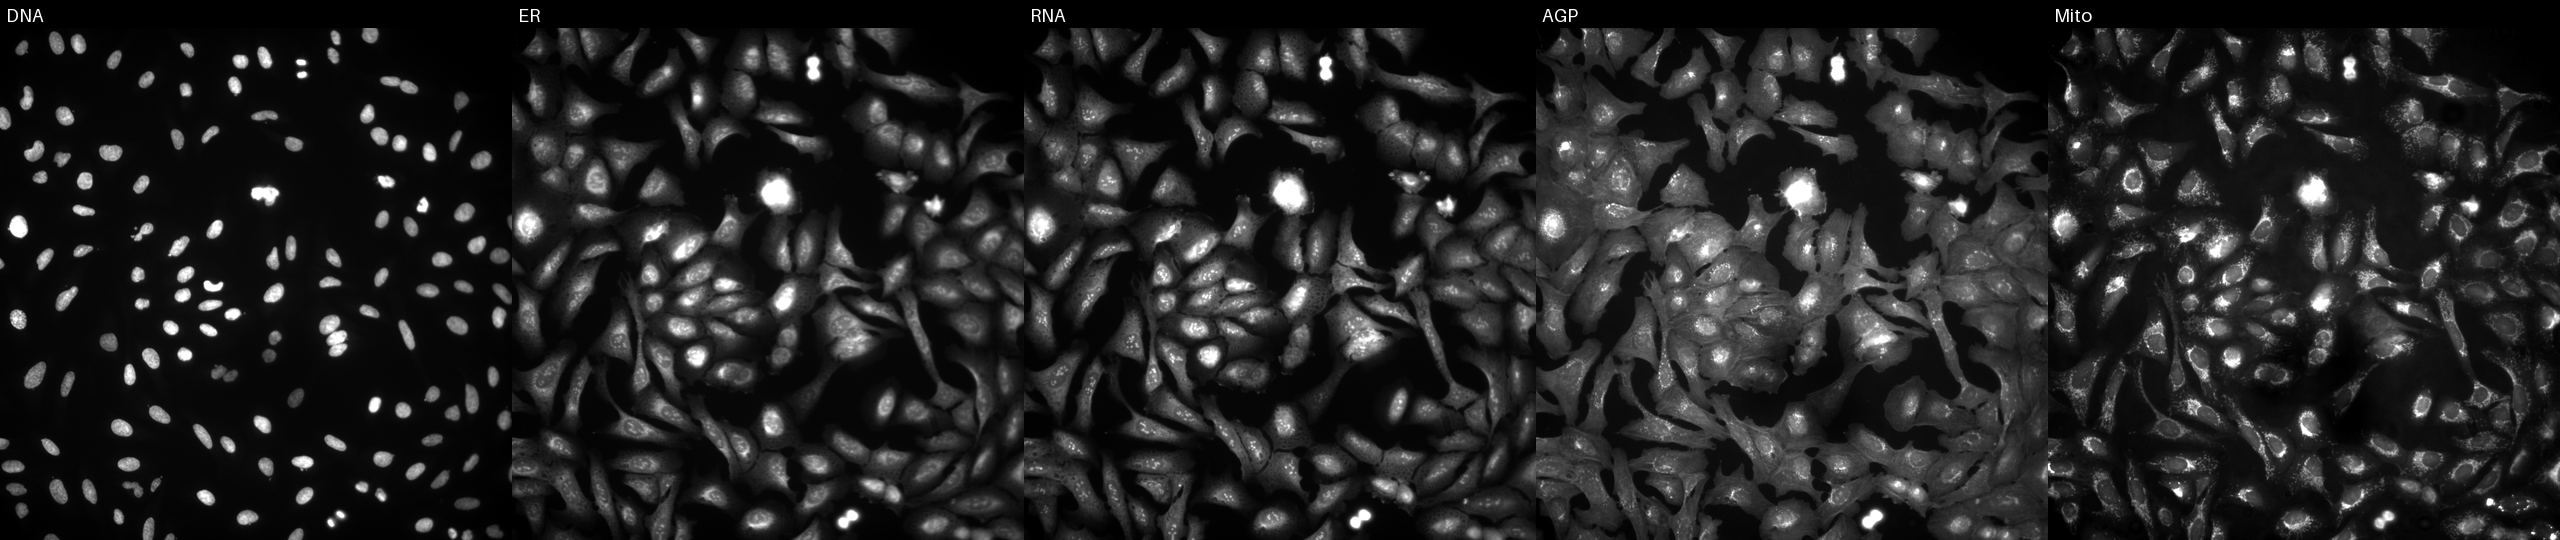
U2OS cells, Cell Painting assay, with ALKBH3 overexpressed (ORF) (JUMP id JCP2022_912506). The five panels, left to right, show DNA, ER, RNA, AGP, and Mito. Each panel is percentile-stretched 16-bit fluorescence. Source 4, plate BR00124790, well K21.